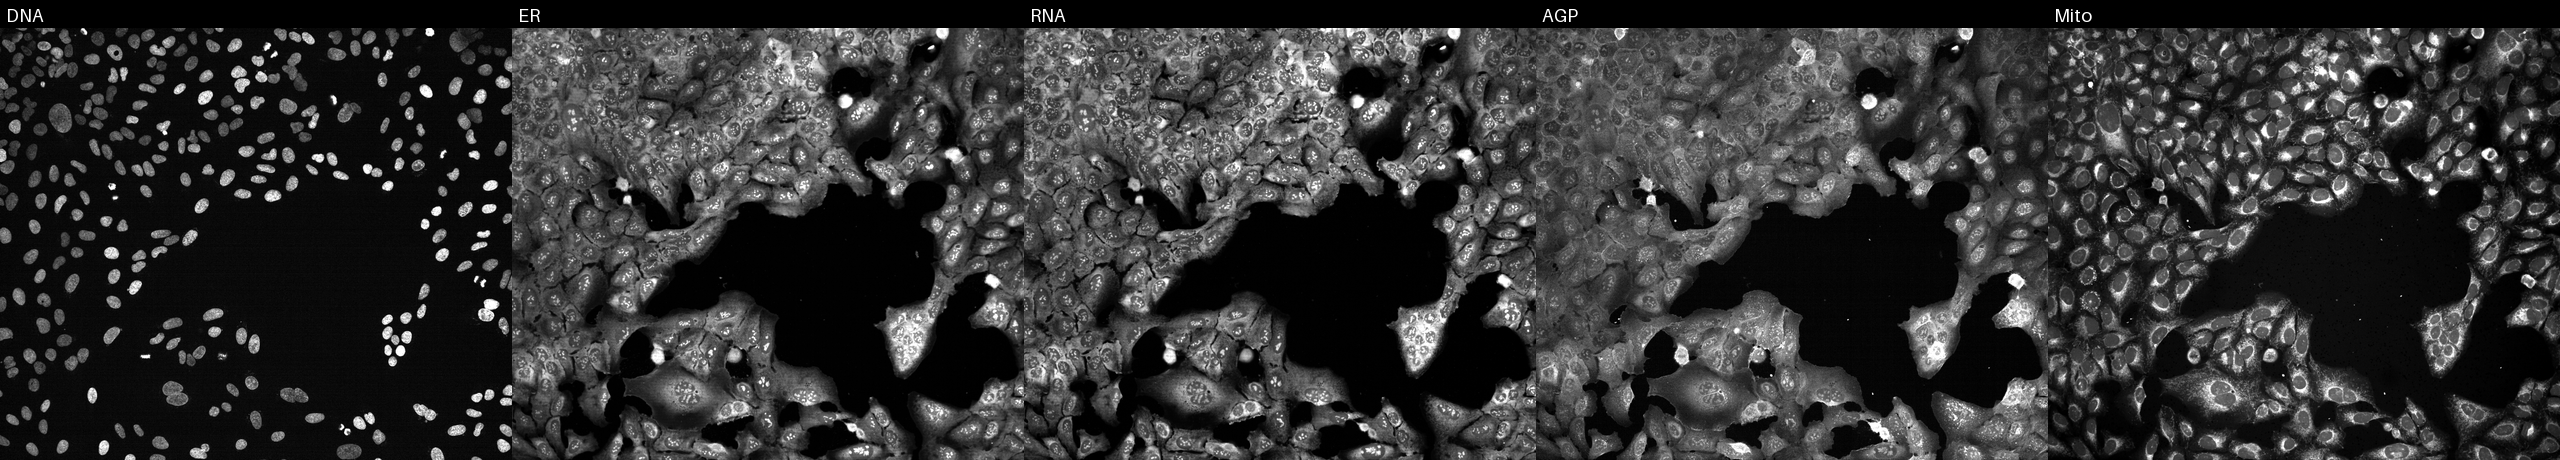
JUMP Cell Painting — CRISPR plate. U2OS cells following CRISPR knockout of IDI2. The five panels, left to right, show Hoechst 33342, concanavalin A, SYTO 14, phalloidin and WGA, MitoTracker. Source 13, plate CP-CC9-R4-03, well I08.